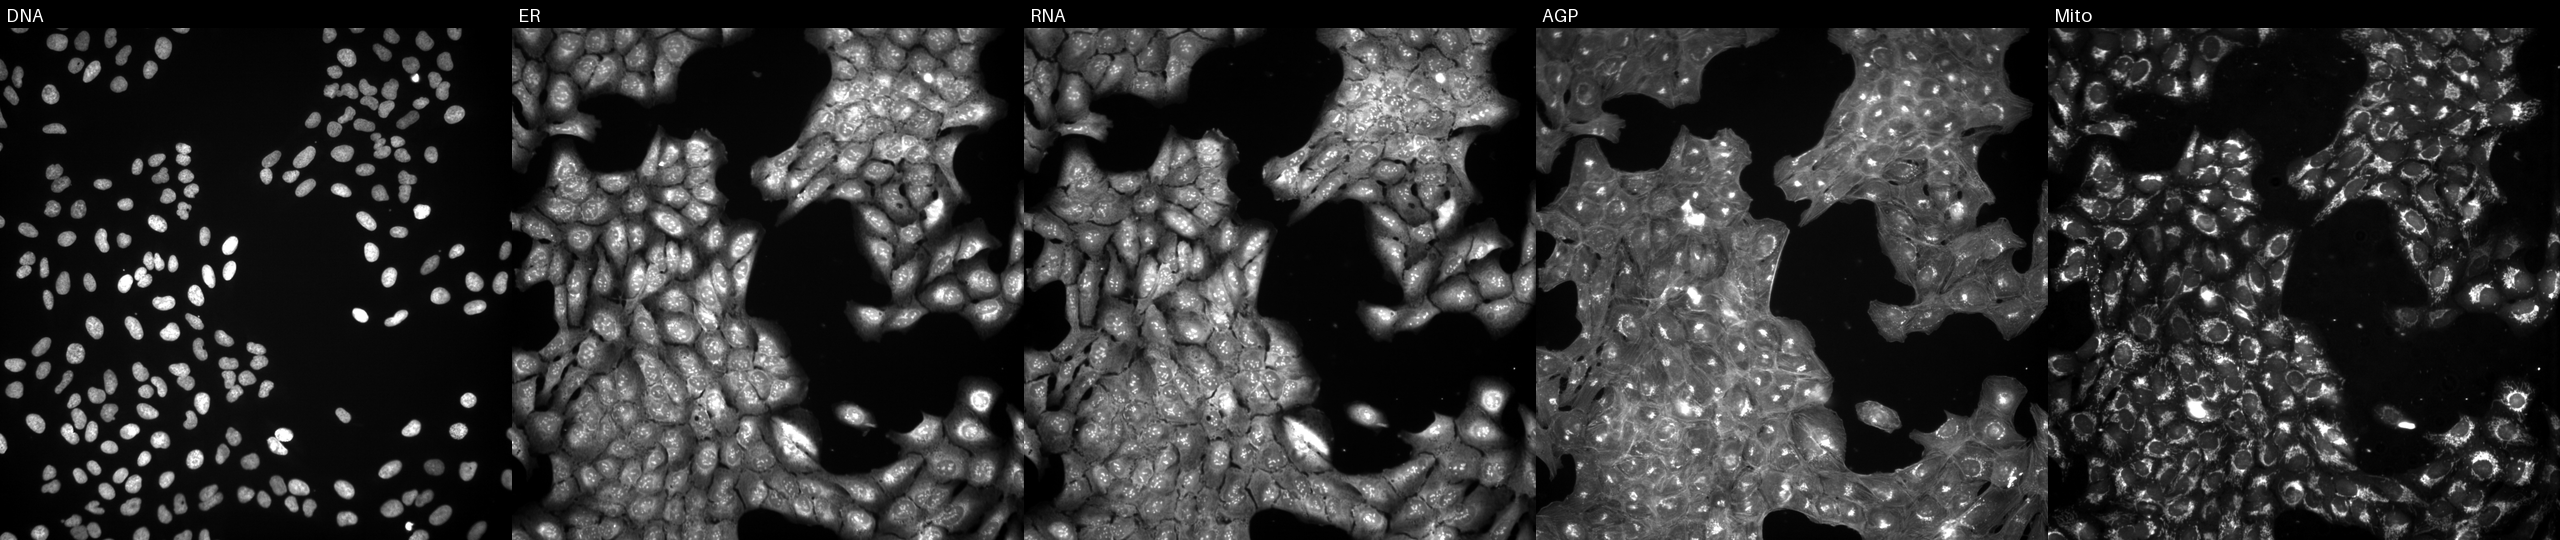
Five-channel Cell Painting image of U2OS cells exposed to a small-molecule compound (InChIKey OJLOPKGSLYJEMD-UHFFFAOYSA-N) [SMILES: CCCCC(C)(O)CC=CC1C(O)CC(=O)C1CCCCCCC(=O)OC] (JUMP id JCP2022_064183). Panels show, left to right, DNA (nuclei); ER (endoplasmic reticulum); RNA (nucleoli and cytoplasmic RNA); AGP (actin cytoskeleton, Golgi, and plasma membrane); Mito (mitochondria).